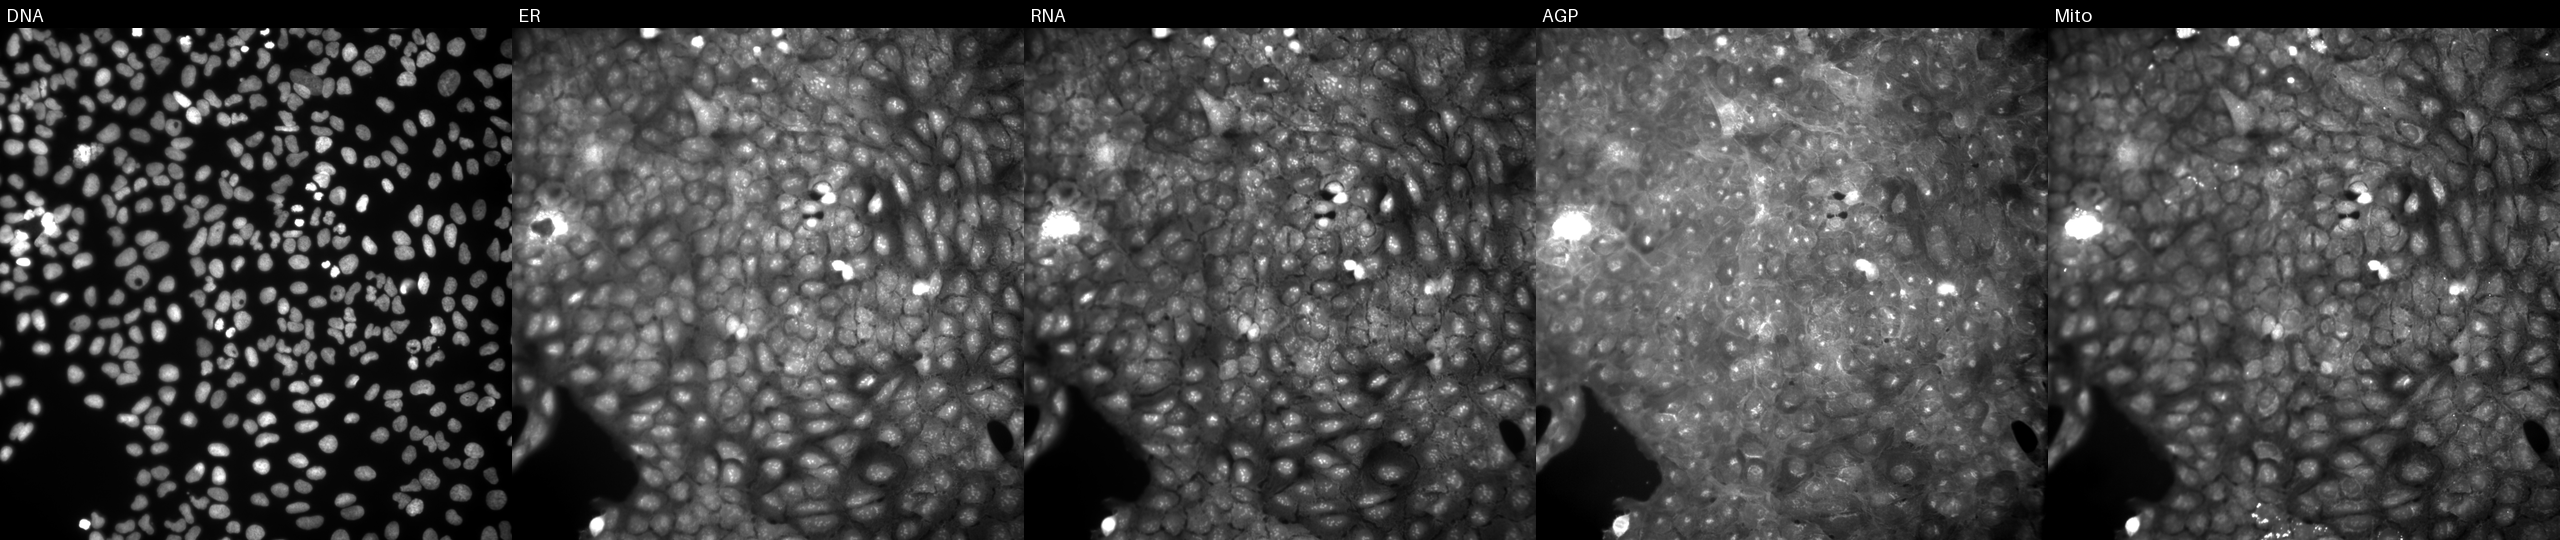
Five-channel Cell Painting image of U2OS cells exposed to a small-molecule compound (InChIKey IKLMVWNXNBFJRE-UHFFFAOYSA-N) (JUMP id JCP2022_035614). The five panels, left to right, show Hoechst 33342, concanavalin A, SYTO 14, phalloidin and WGA, MitoTracker. Source 9, plate GR00003382, well K45.